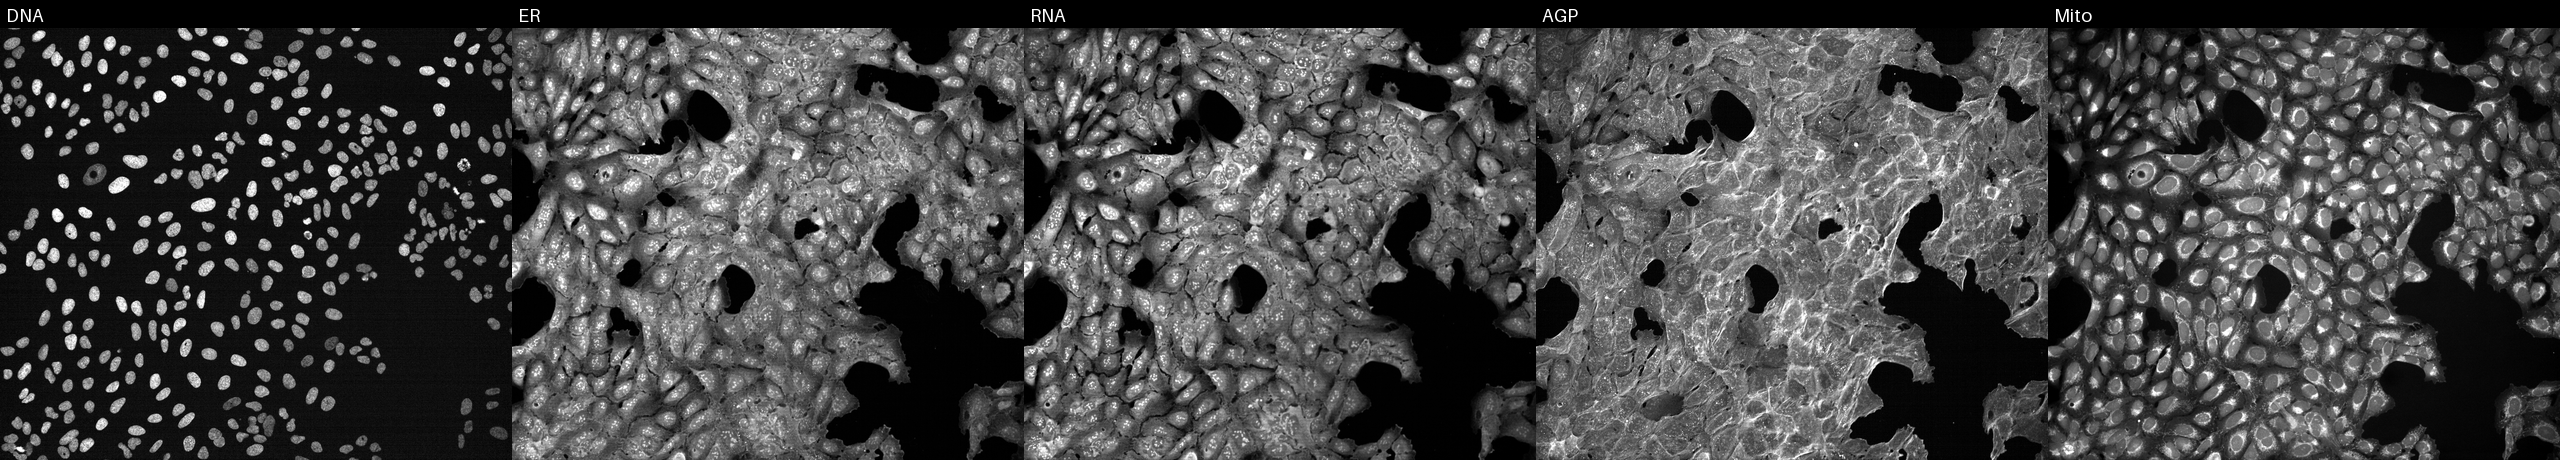
JUMP Cell Painting — TARGET2 plate. U2OS cells exposed to DMSO alone as a negative control. Channels (left→right): DNA (nuclei); ER (endoplasmic reticulum); RNA (nucleoli and cytoplasmic RNA); AGP (actin cytoskeleton, Golgi, and plasma membrane); Mito (mitochondria). Source 7, plate CP3-SC1-25, well H18.